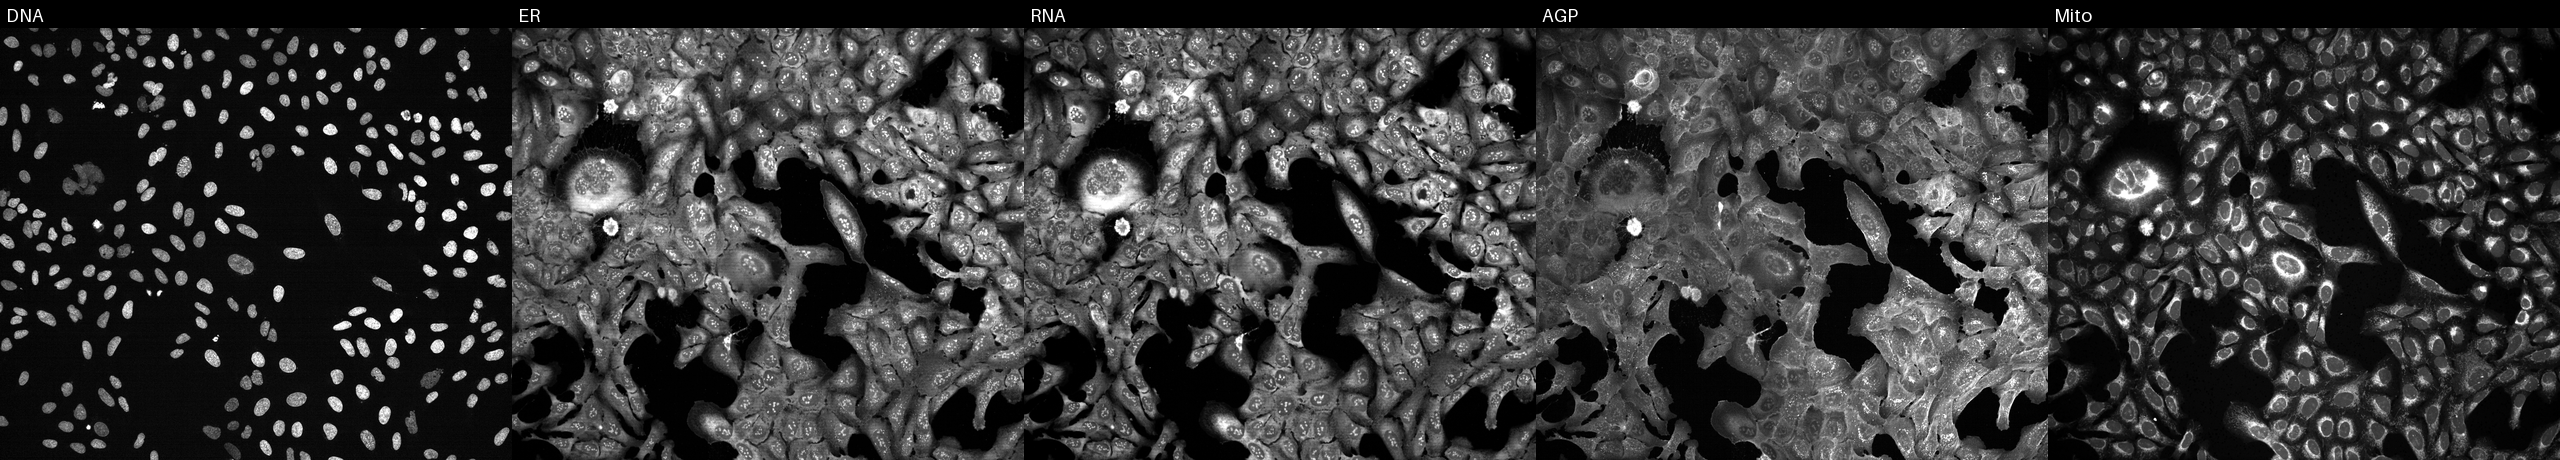
U2OS cells, Cell Painting assay, with PARL knocked out by CRISPR. Channels (left→right): Hoechst 33342, concanavalin A, SYTO 14, phalloidin and WGA, MitoTracker. Each panel is percentile-stretched 16-bit fluorescence.